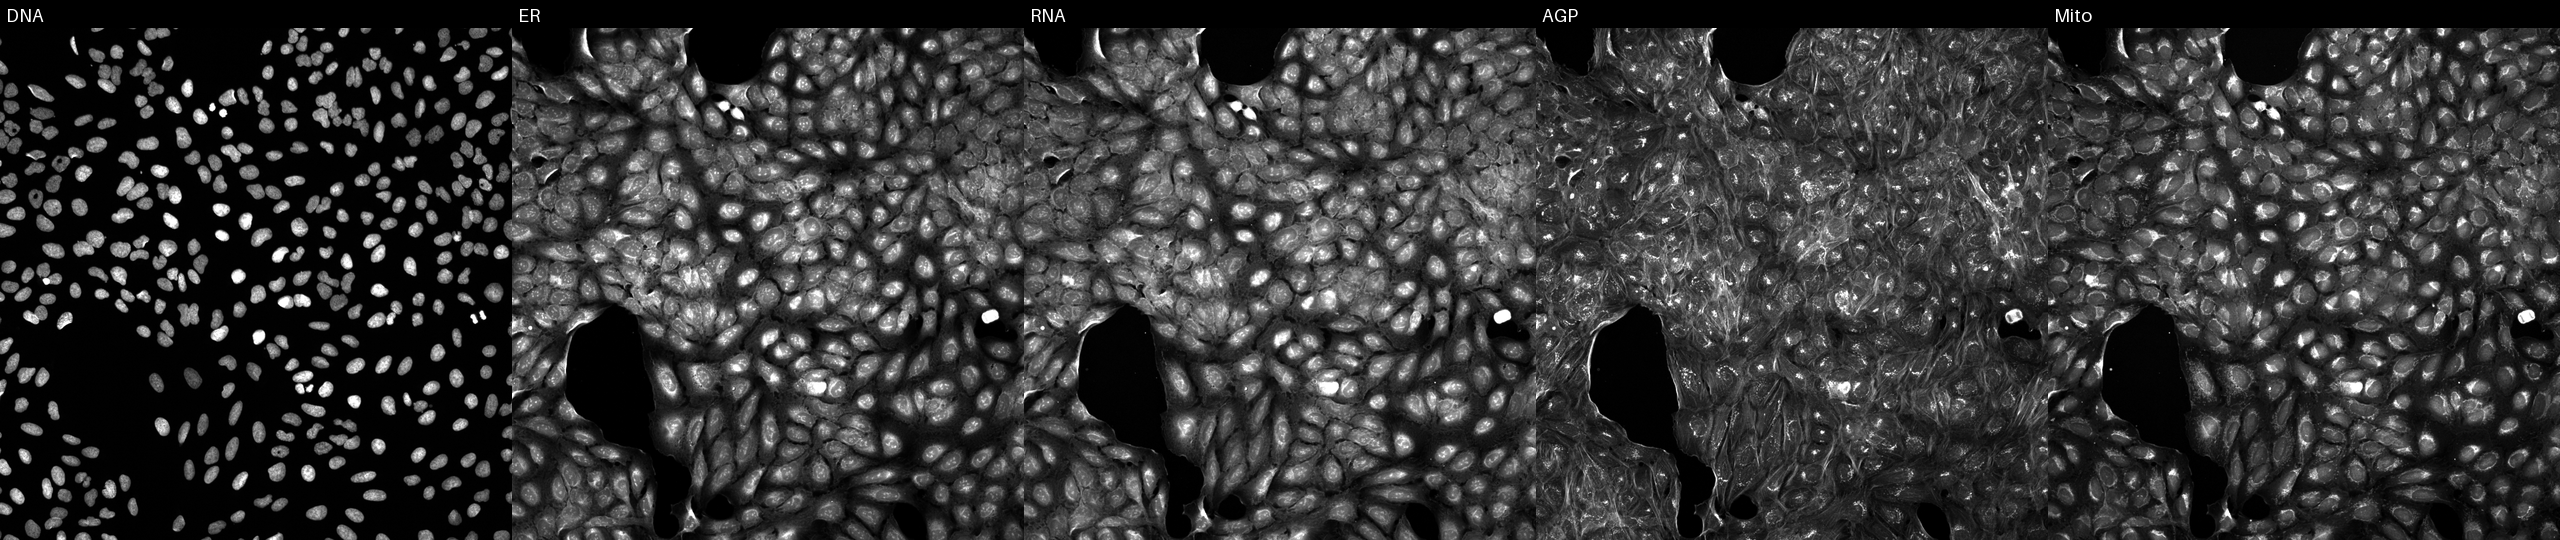
JUMP Cell Painting — COMPOUND plate. U2OS cells perturbed with a small-molecule compound [SMILES: O=C(Cc1ccccc1)Nc1ccc(=NC(=O)c2ccccc2)[nH]c1] (JUMP id JCP2022_104208). Panels show, left to right, DNA, ER, RNA, AGP, and Mito.